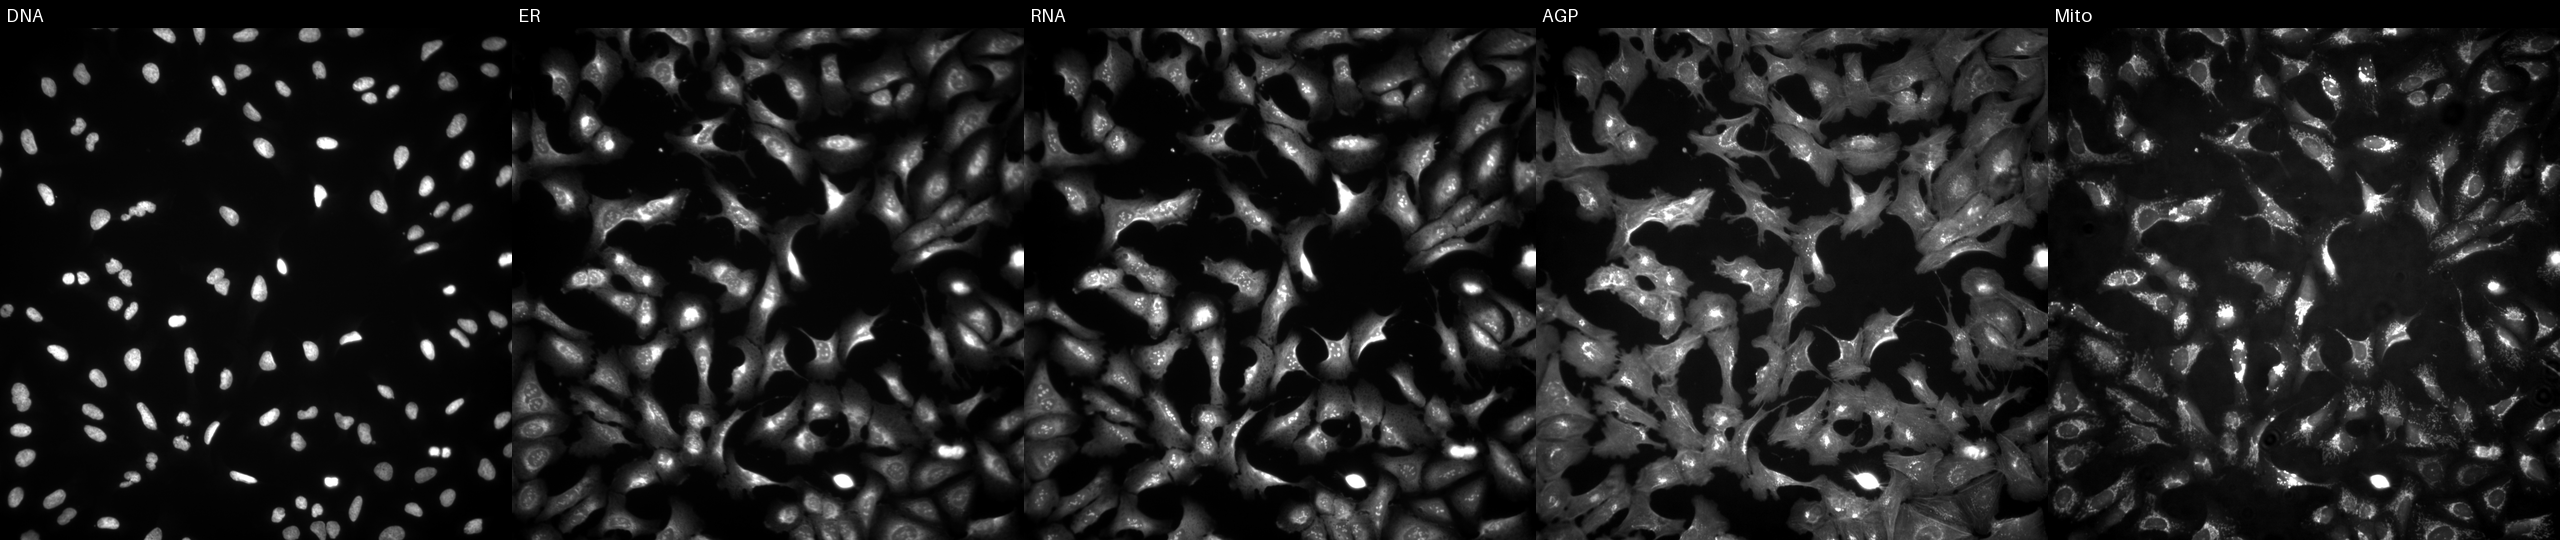
This image strip shows the five Cell Painting channels for a single field of U2OS cells transduced with an ORF construct for GPR65. The five panels, left to right, show DNA (nuclei); ER (endoplasmic reticulum); RNA (nucleoli and cytoplasmic RNA); AGP (actin cytoskeleton, Golgi, and plasma membrane); Mito (mitochondria).